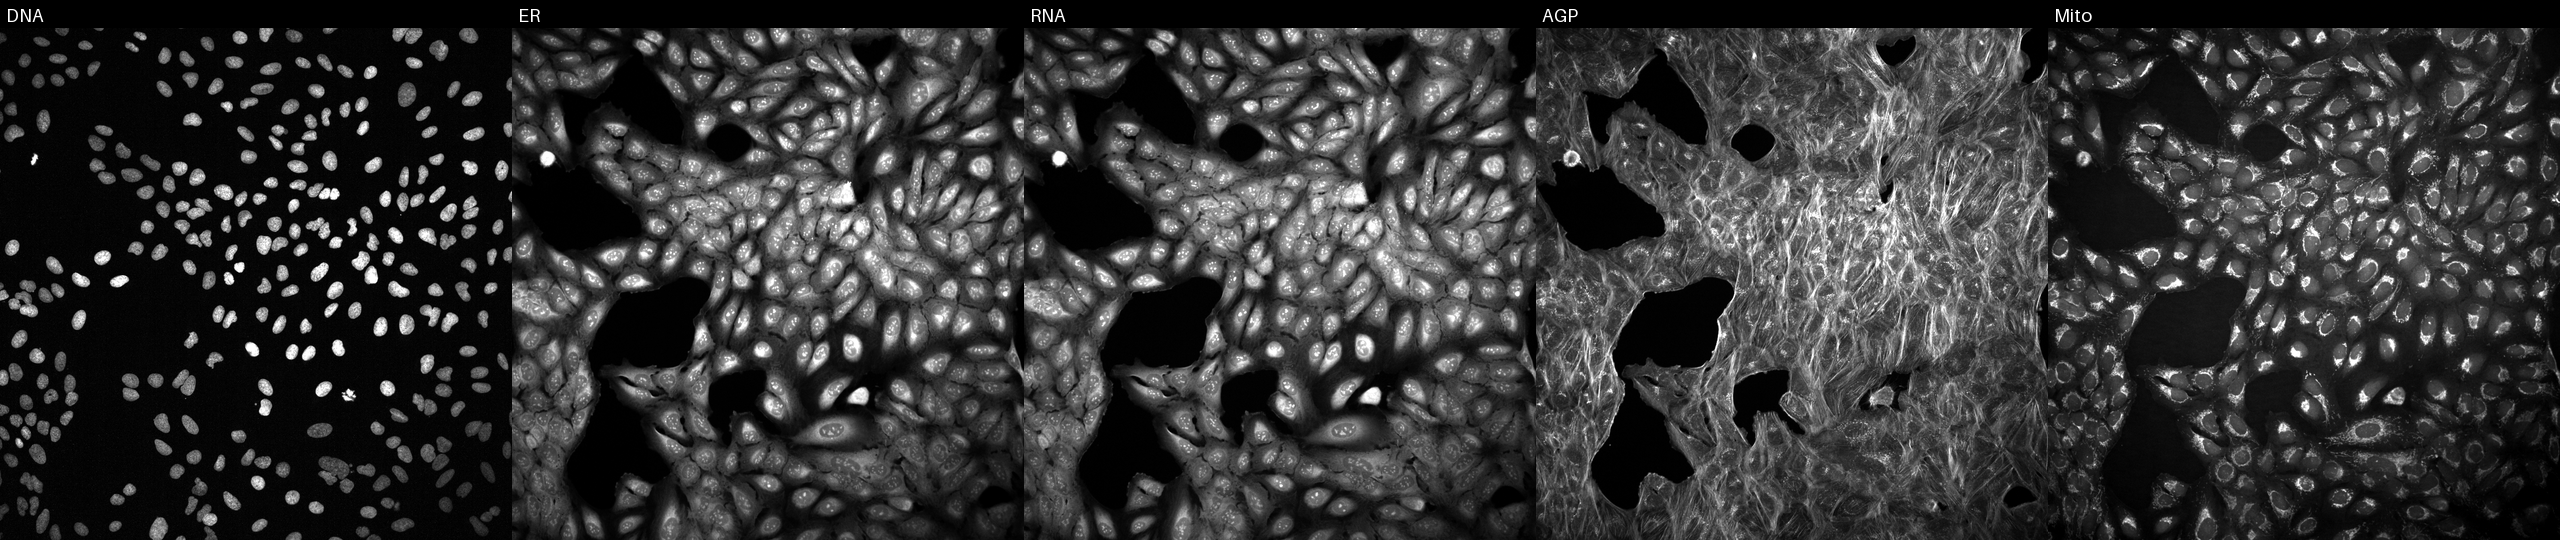
JUMP Cell Painting — COMPOUND plate. U2OS cells with an unidentified perturbation (not annotated in JUMP metadata). Panels show, left to right, DNA, ER, RNA, AGP, and Mito.